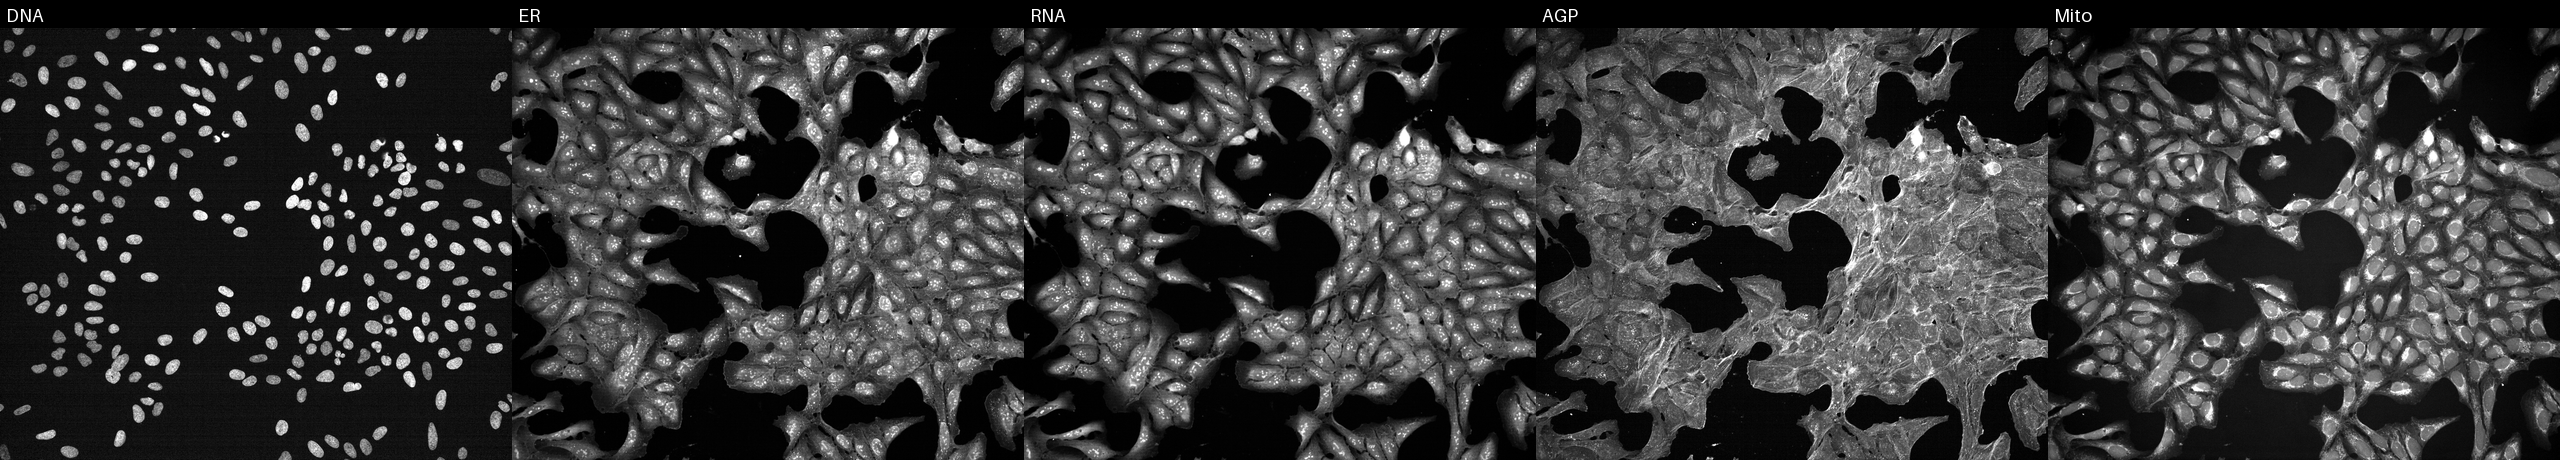
High-content fluorescence microscopy (Cell Painting). Cell line: U2OS. Perturbation: treated with DMSO vehicle only (negative control). From left to right: Hoechst 33342, concanavalin A, SYTO 14, phalloidin and WGA, MitoTracker.